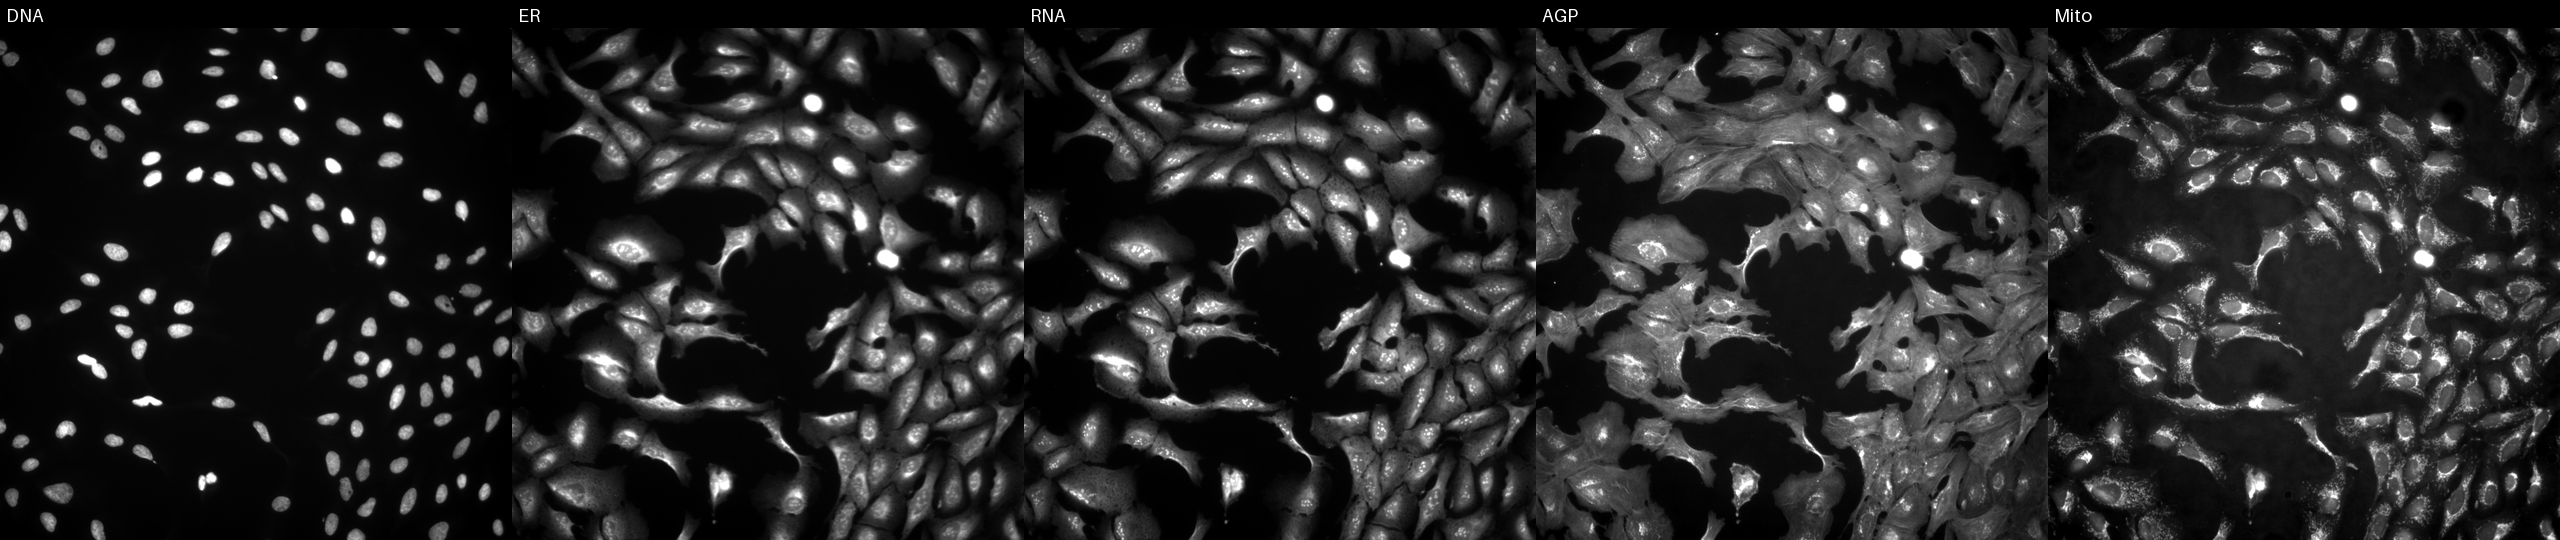
Five-channel Cell Painting image of U2OS cells overexpressing UFM1 via ORF transduction. Panels show, left to right, DNA, ER, RNA, AGP, and Mito. Source 4, plate BR00123509, well G16.